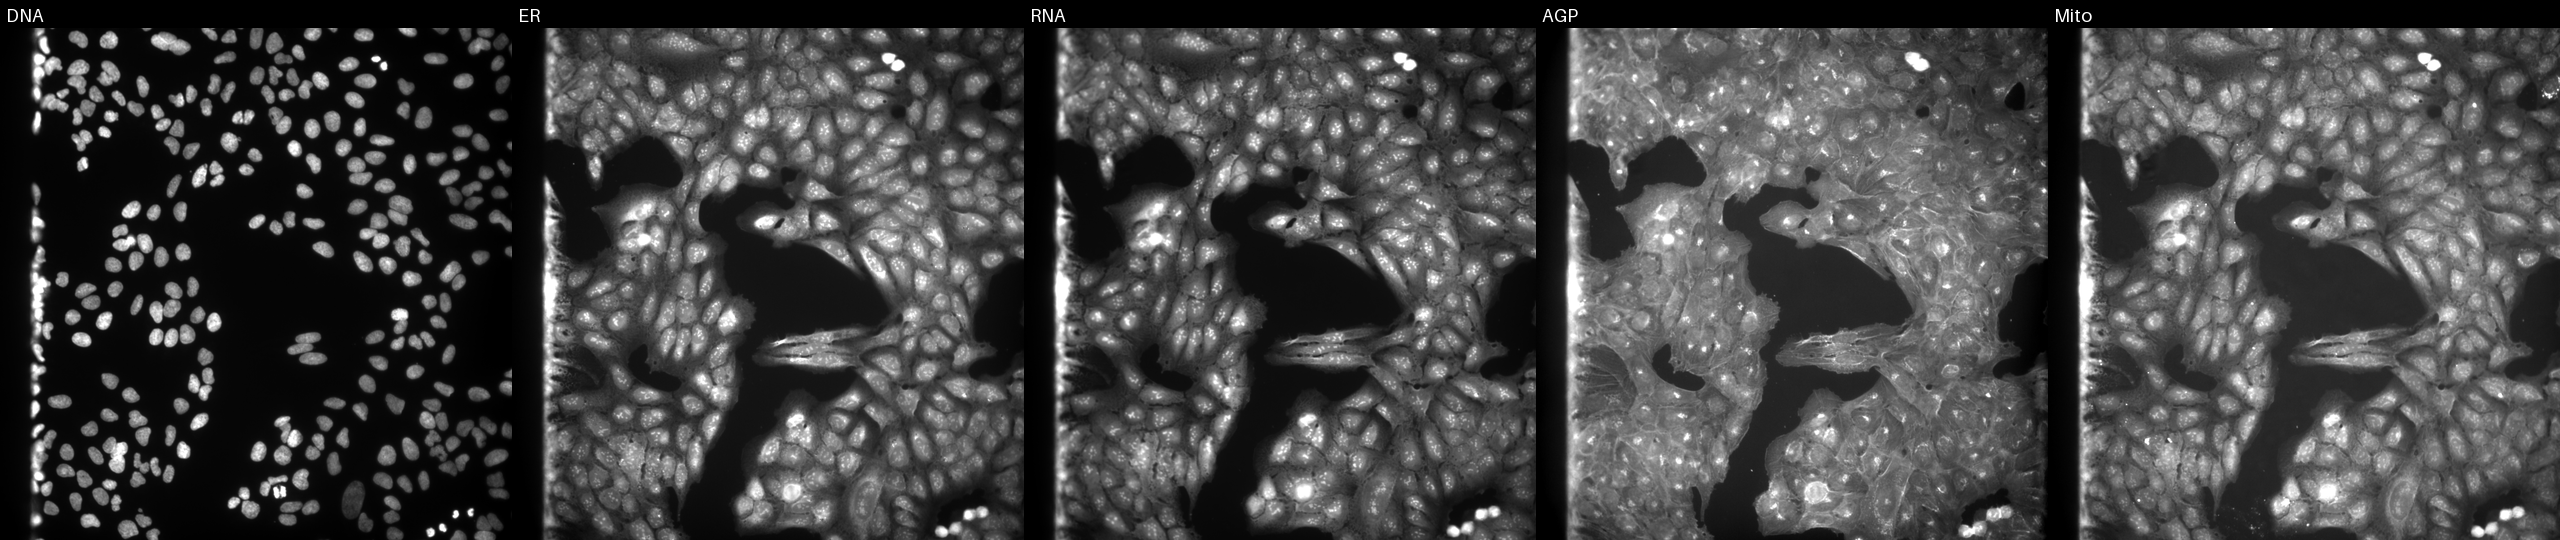
High-content fluorescence microscopy (Cell Painting). Cell line: U2OS. Perturbation: exposed to a small-molecule compound (InChIKey NHVKSDMVCUUQNU-UHFFFAOYSA-N) (JUMP id JCP2022_059093). Panels show, left to right, Hoechst 33342, concanavalin A, SYTO 14, phalloidin and WGA, MitoTracker.